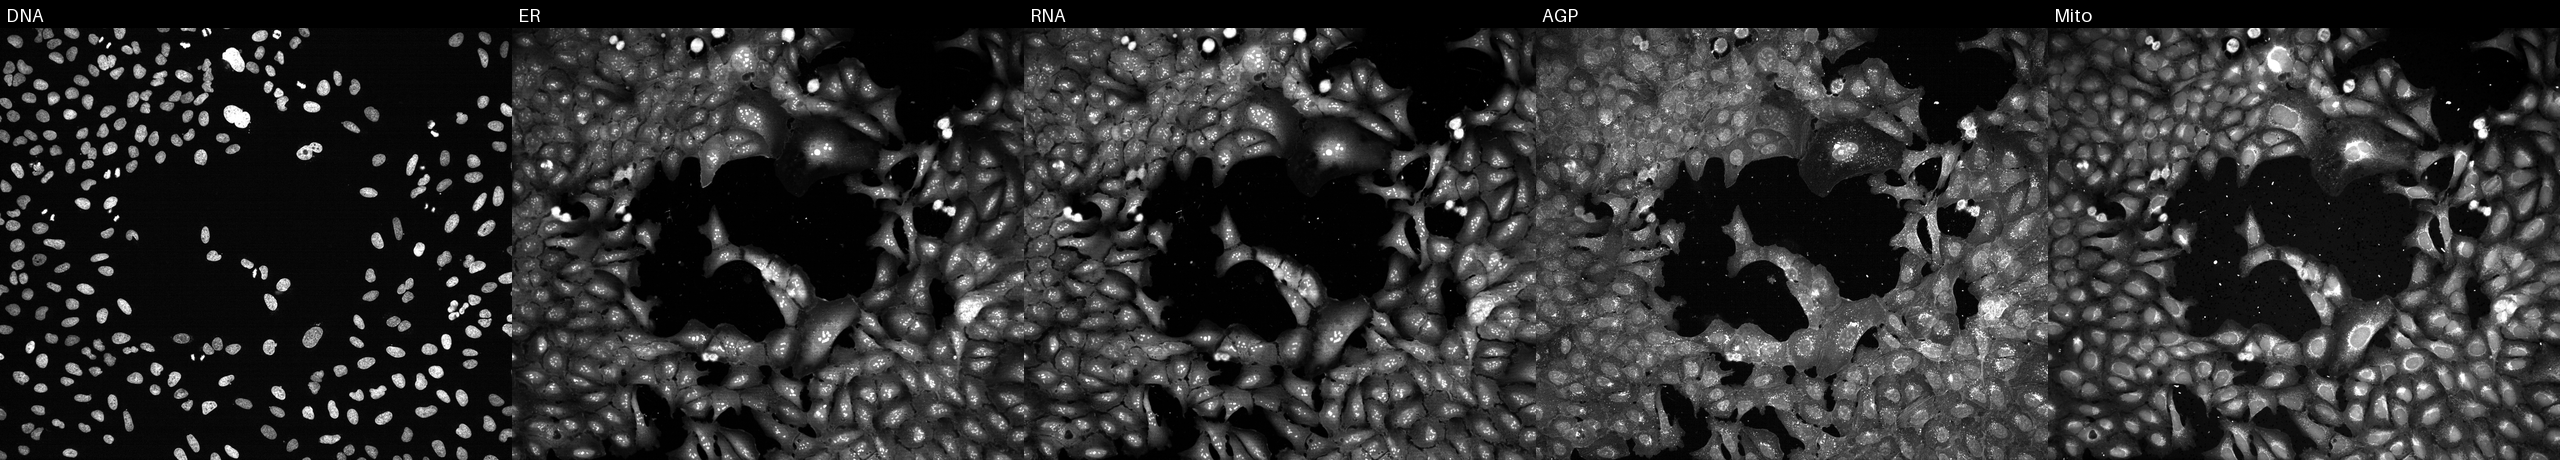
U2OS cells, Cell Painting assay, following CRISPR knockout of ABCC2 (JUMP id JCP2022_800044). From left to right: DNA, ER, RNA, AGP, and Mito. Each panel is percentile-stretched 16-bit fluorescence. Source 13, plate CP-CC9-R1-01, well E07.